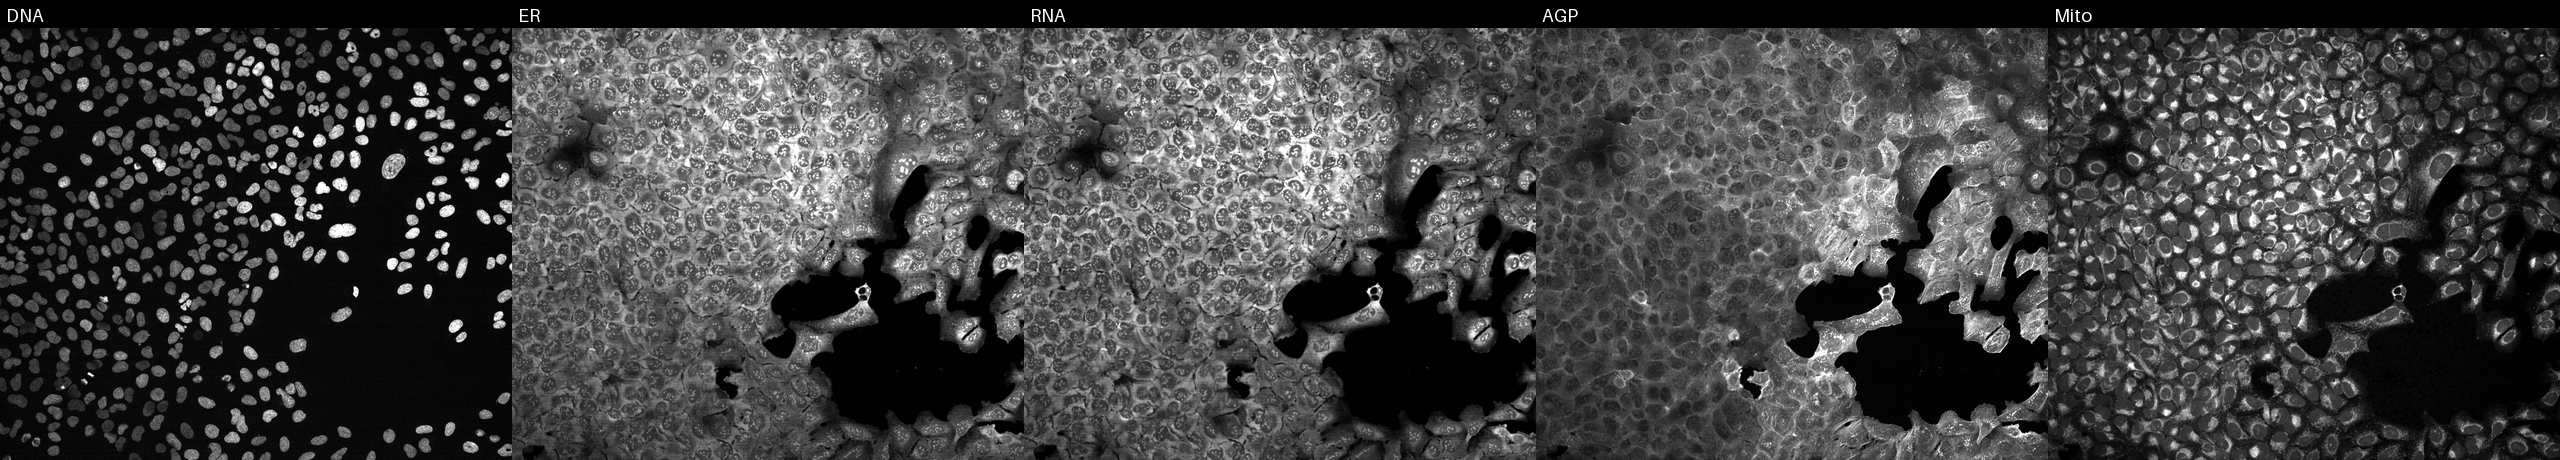
The five panels, left to right, show DNA (nuclei); ER (endoplasmic reticulum); RNA (nucleoli and cytoplasmic RNA); AGP (actin cytoskeleton, Golgi, and plasma membrane); Mito (mitochondria). U2OS osteosarcoma cells CRISPR-edited to disrupt DPYSL5. Cell Painting assay, JUMP-CP dataset. Source 13, plate CP-CC9-R6-19, well O12.